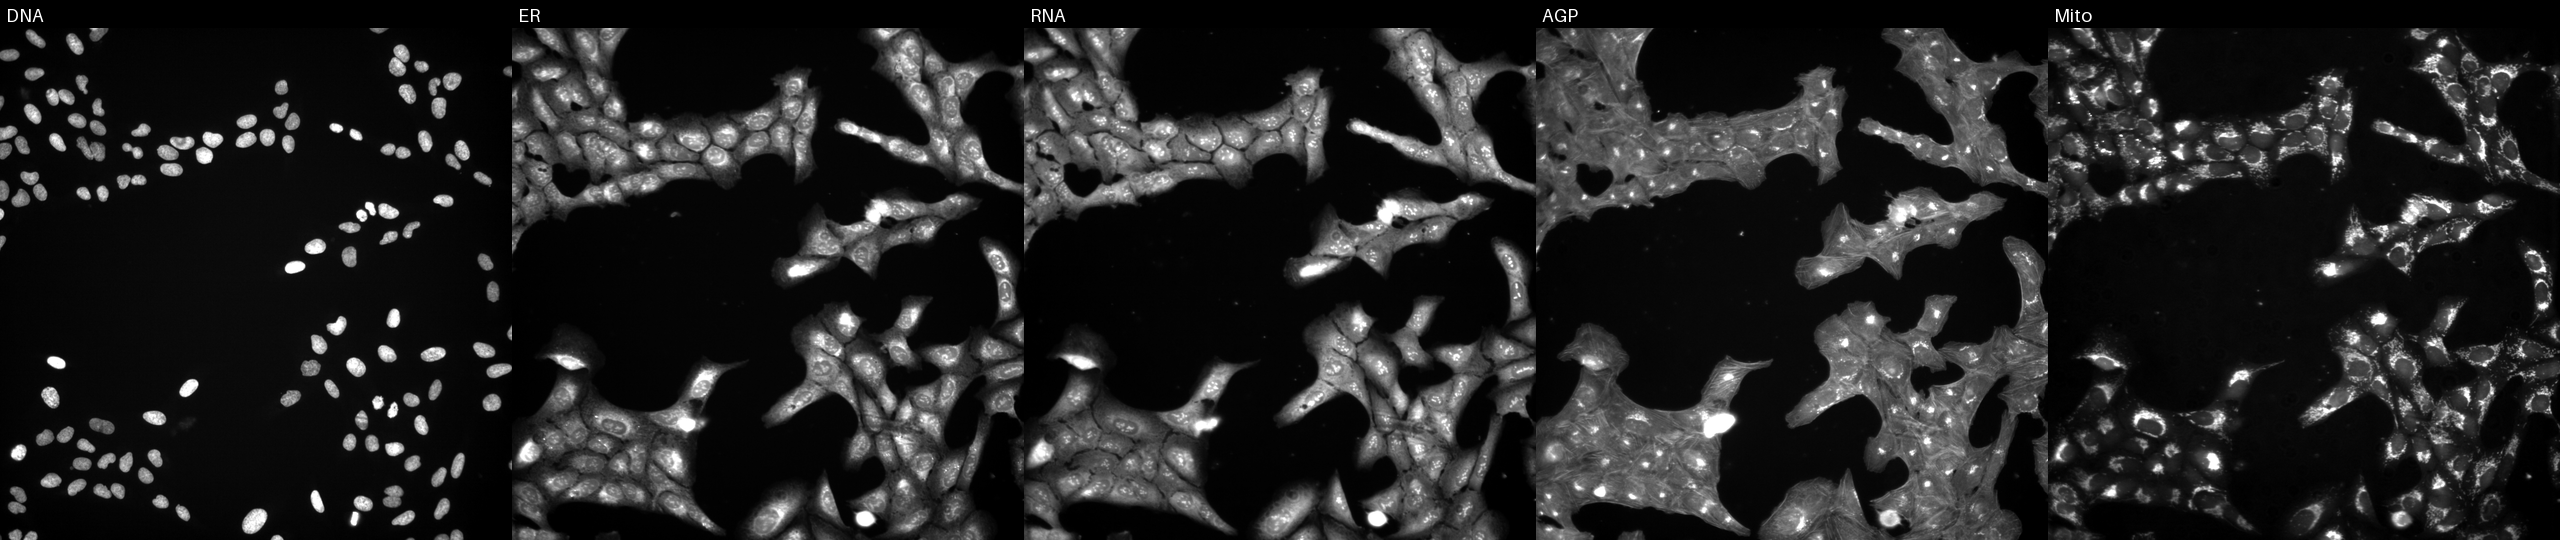
U2OS cells, Cell Painting assay, treated with DMSO vehicle only (negative control). Panels show, left to right, DNA, ER, RNA, AGP, and Mito. Each panel is percentile-stretched 16-bit fluorescence. Source 3, plate BR5867b3, well I02.